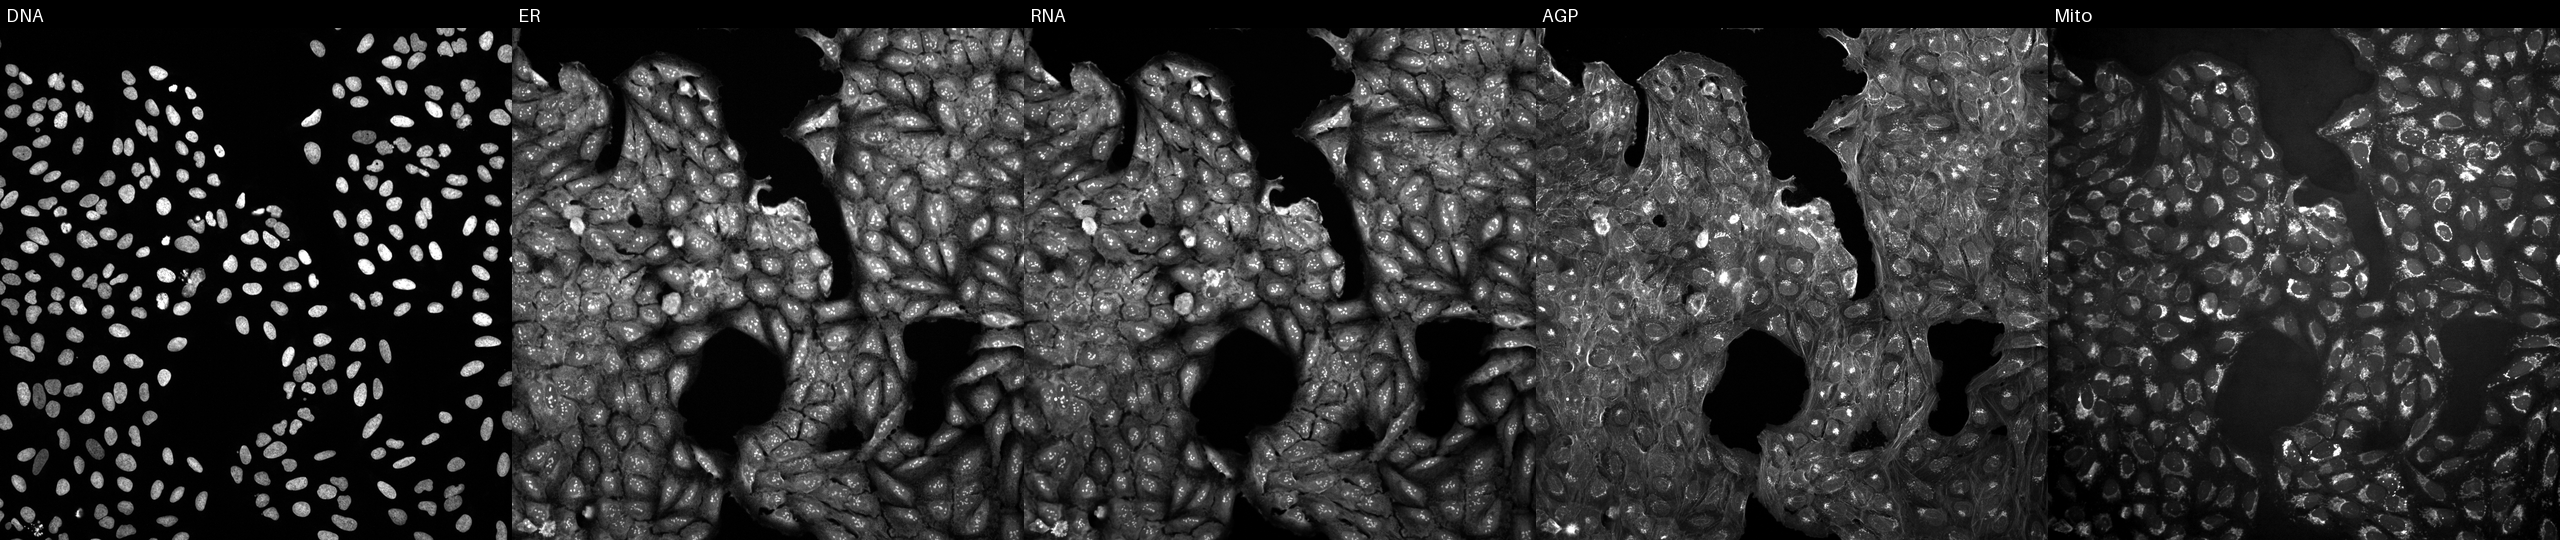
JUMP Cell Painting — COMPOUND plate. U2OS cells perturbed with a small-molecule compound (InChIKey BDOAFTBVNCMNRC-UHFFFAOYSA-N) (JUMP id JCP2022_005631). Panels show, left to right, Hoechst 33342, concanavalin A, SYTO 14, phalloidin and WGA, MitoTracker.